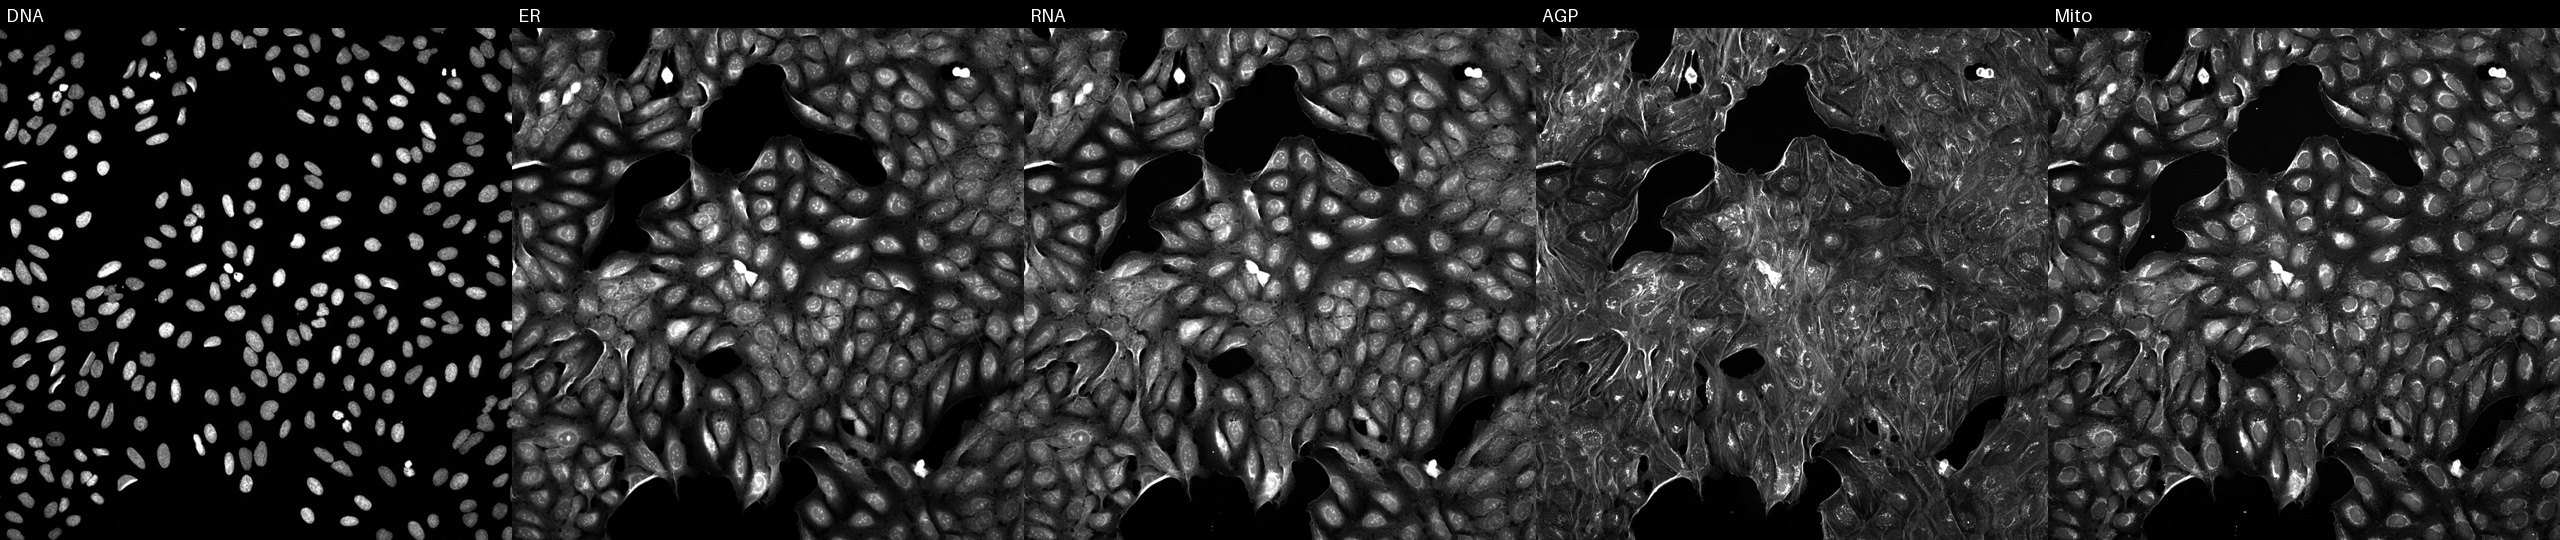
High-content fluorescence microscopy (Cell Painting). Cell line: U2OS. Perturbation: perturbed with a small-molecule compound (InChIKey NZPXMUFECROXGF-UHFFFAOYSA-N) (JUMP id JCP2022_062396). Channels (left→right): DNA, ER, RNA, AGP, and Mito.